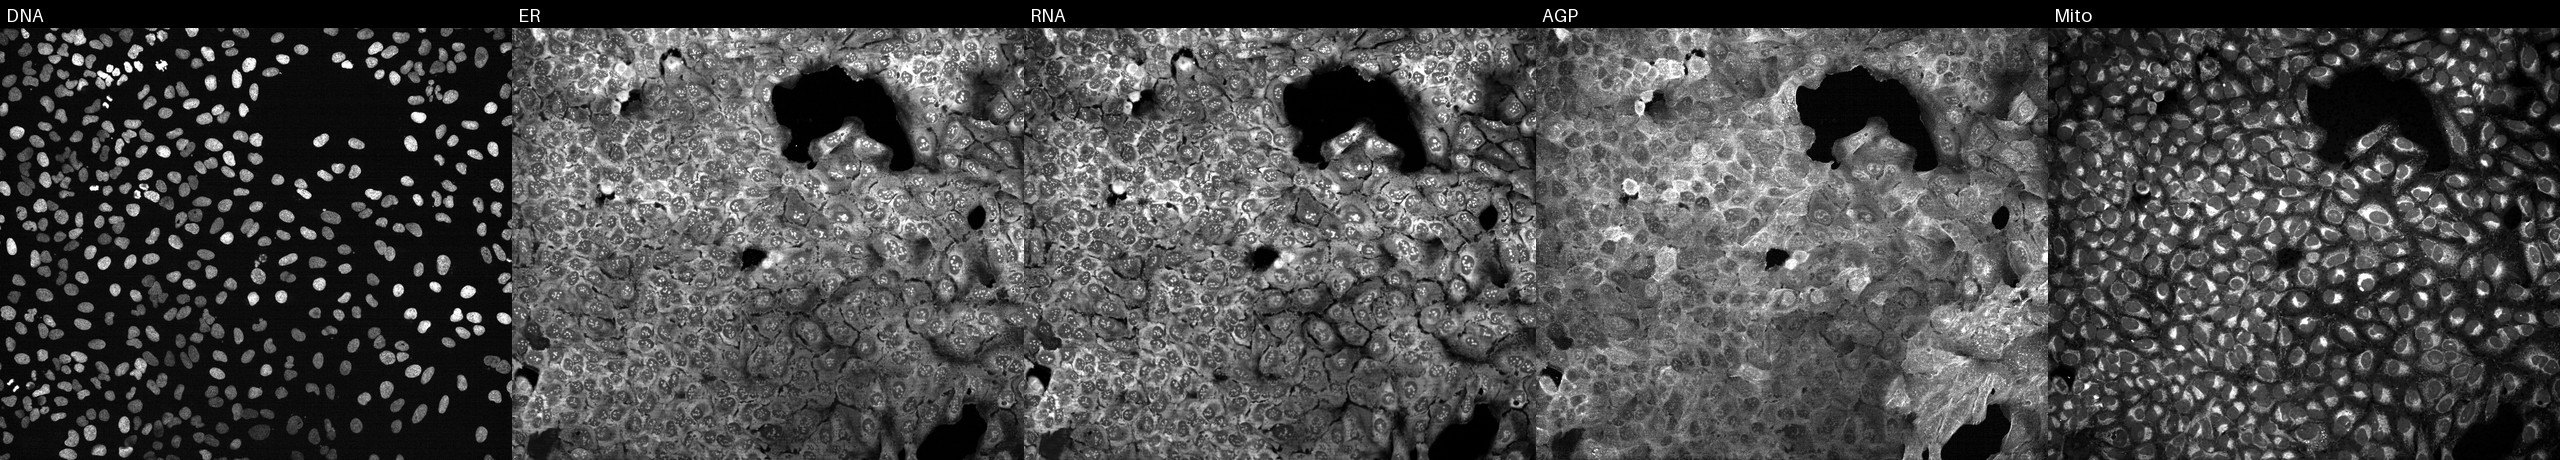
JUMP Cell Painting — CRISPR plate. U2OS cells CRISPR-edited to disrupt UGT1A4. Panels show, left to right, Hoechst 33342, concanavalin A, SYTO 14, phalloidin and WGA, MitoTracker. Source 13, plate CP-CC9-R2-01, well N05.